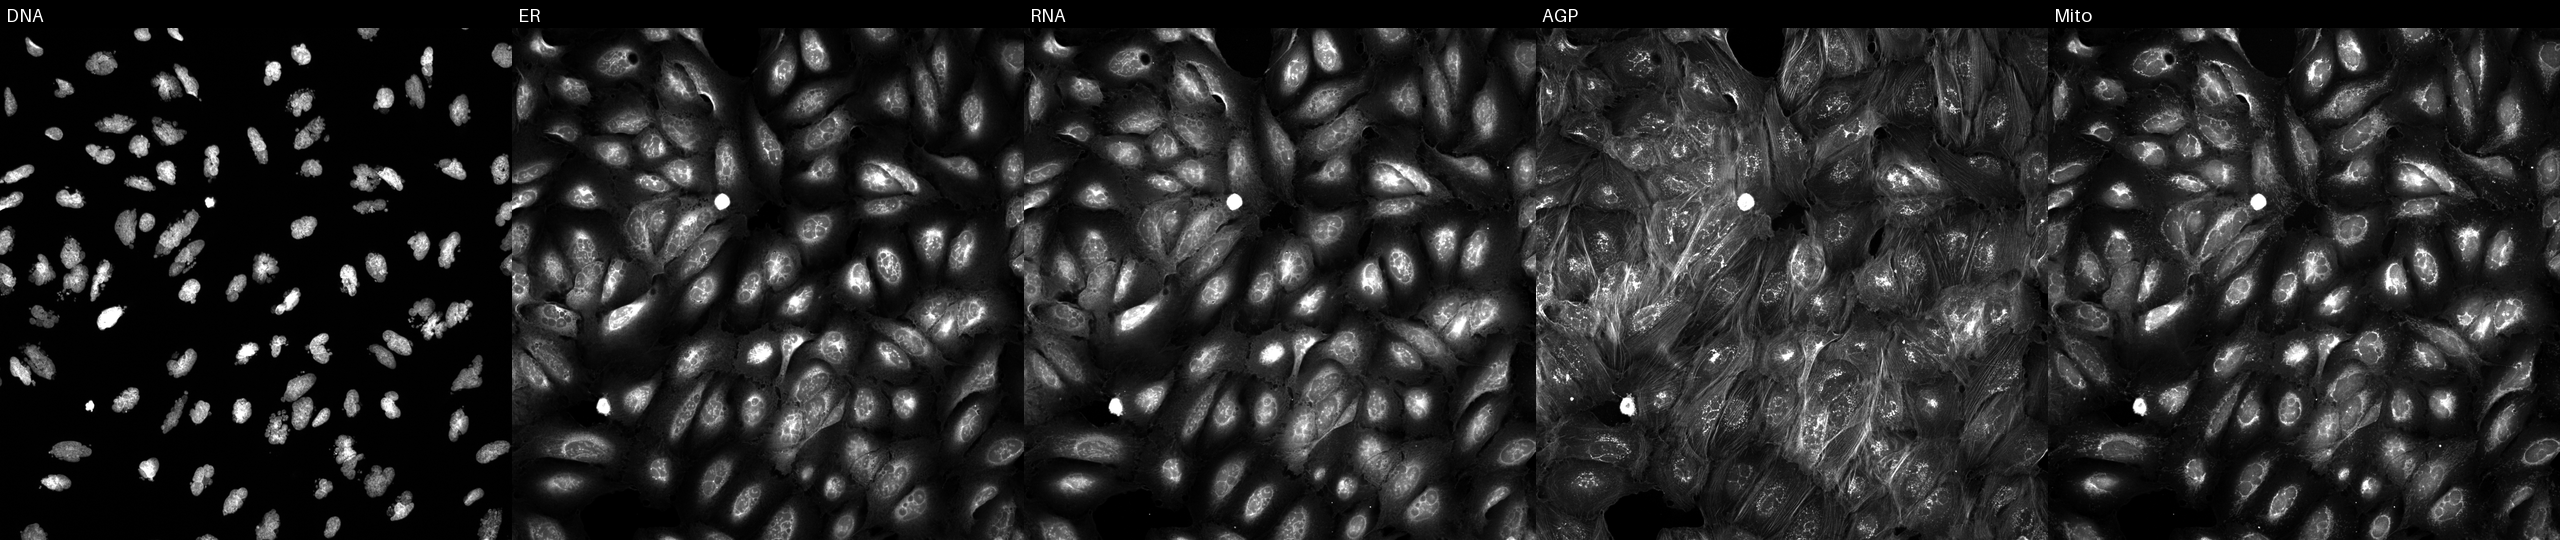
Channels (left→right): Hoechst 33342, concanavalin A, SYTO 14, phalloidin and WGA, MitoTracker. U2OS osteosarcoma cells exposed to the positive-control compound AMG900 (JUMP id JCP2022_037716). Cell Painting assay, JUMP-CP dataset.